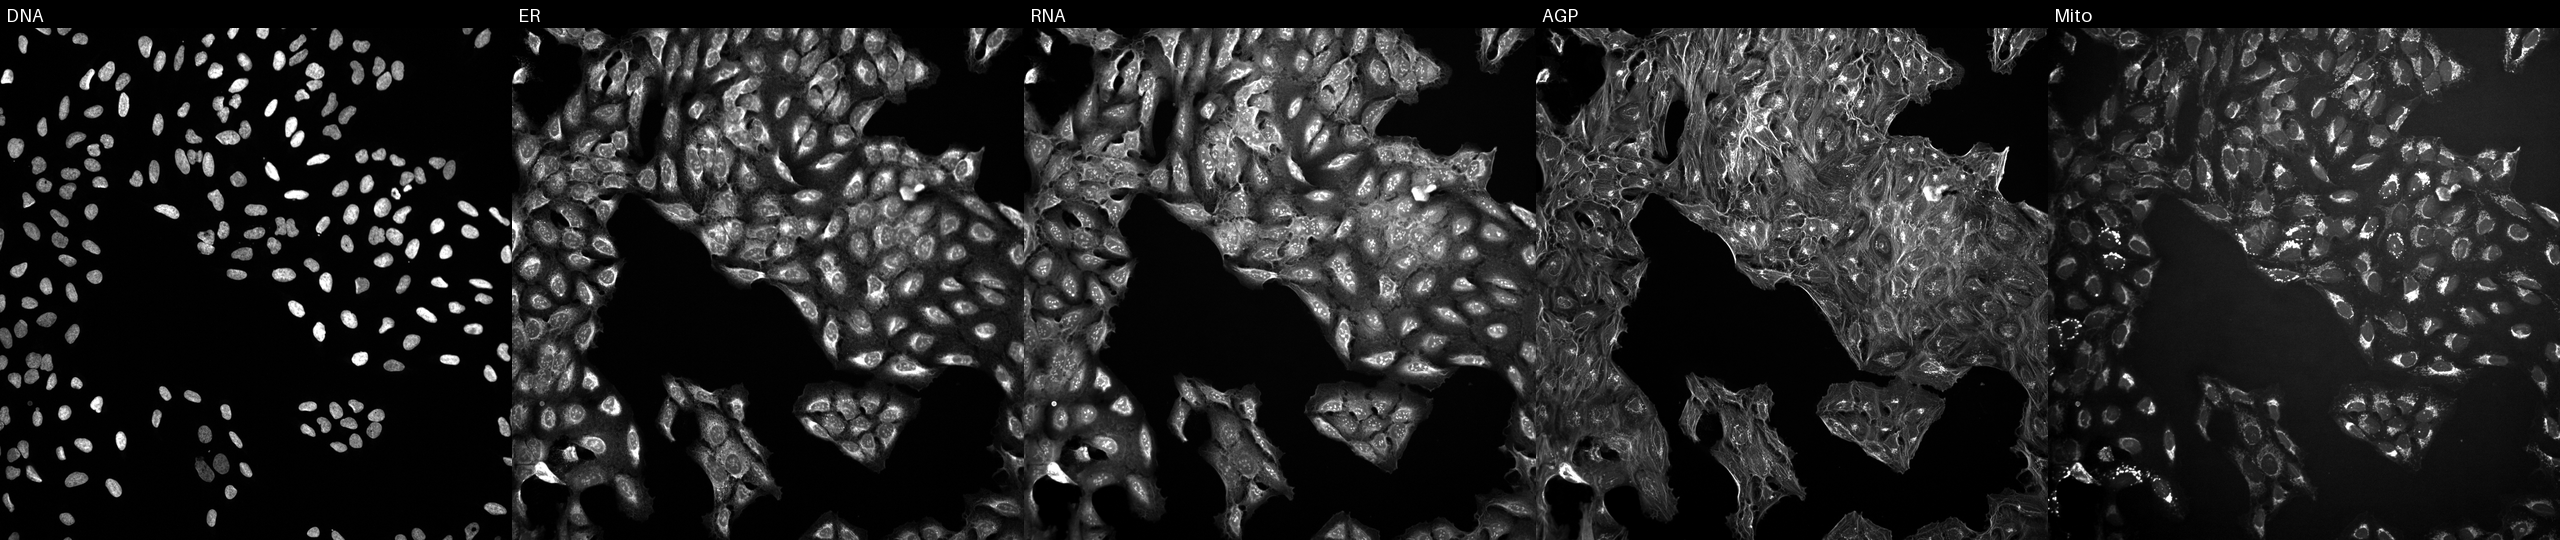
Channels (left→right): Hoechst 33342, concanavalin A, SYTO 14, phalloidin and WGA, MitoTracker. U2OS osteosarcoma cells exposed to a small-molecule compound (InChIKey MNOGGXUHXCITHM-UHFFFAOYSA-N) (JUMP id JCP2022_055314). Cell Painting assay, JUMP-CP dataset.